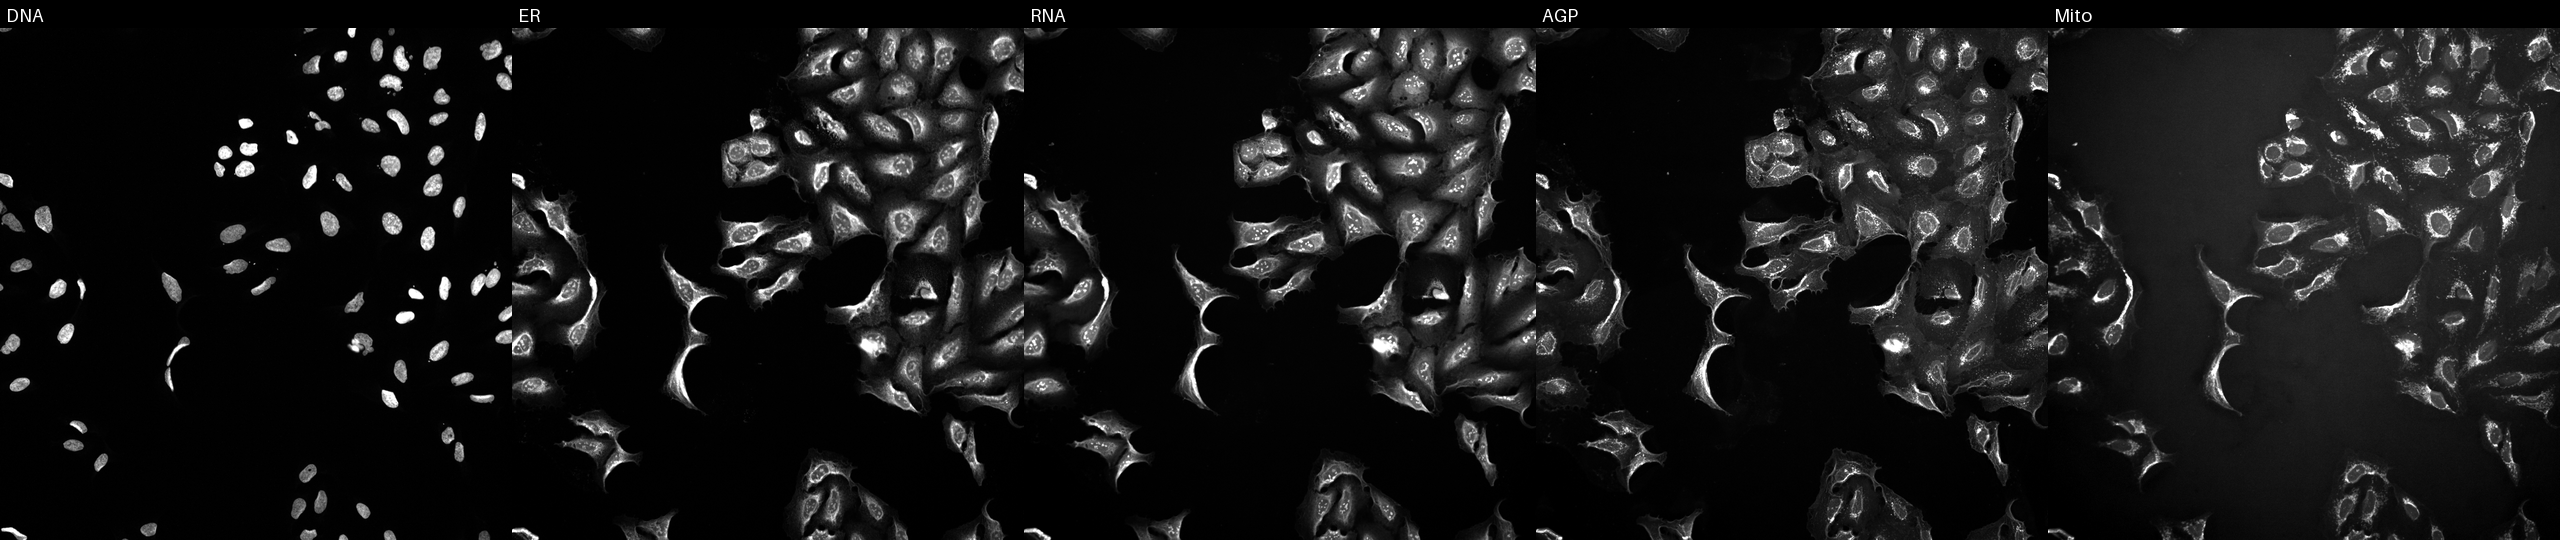
This image strip shows the five Cell Painting channels for a single field of U2OS cells treated with a small-molecule compound (InChIKey CAOWNCTTWGSKDO-UHFFFAOYSA-N) [SMILES: N=c1[nH]c(F)nc2c1ncn2C1OC(CO[PH](=O)(=O)O)C(O)C1O]. From left to right: DNA, ER, RNA, AGP, and Mito.